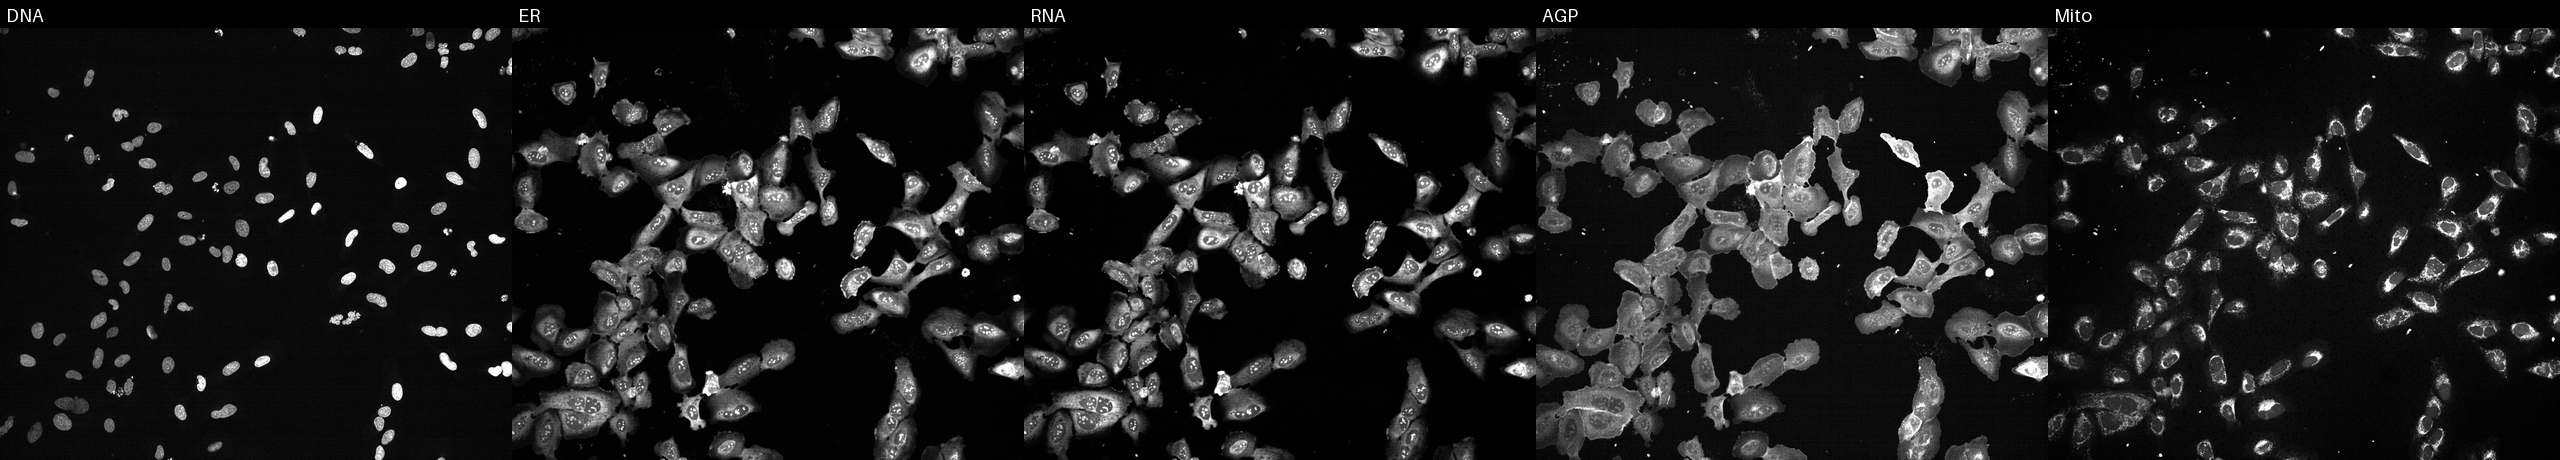
JUMP Cell Painting — CRISPR plate. U2OS cells exposed to the positive-control compound TC-S-7004. Channels (left→right): DNA, ER, RNA, AGP, and Mito. Source 13, plate CP-CC9-R3-01, well H01.